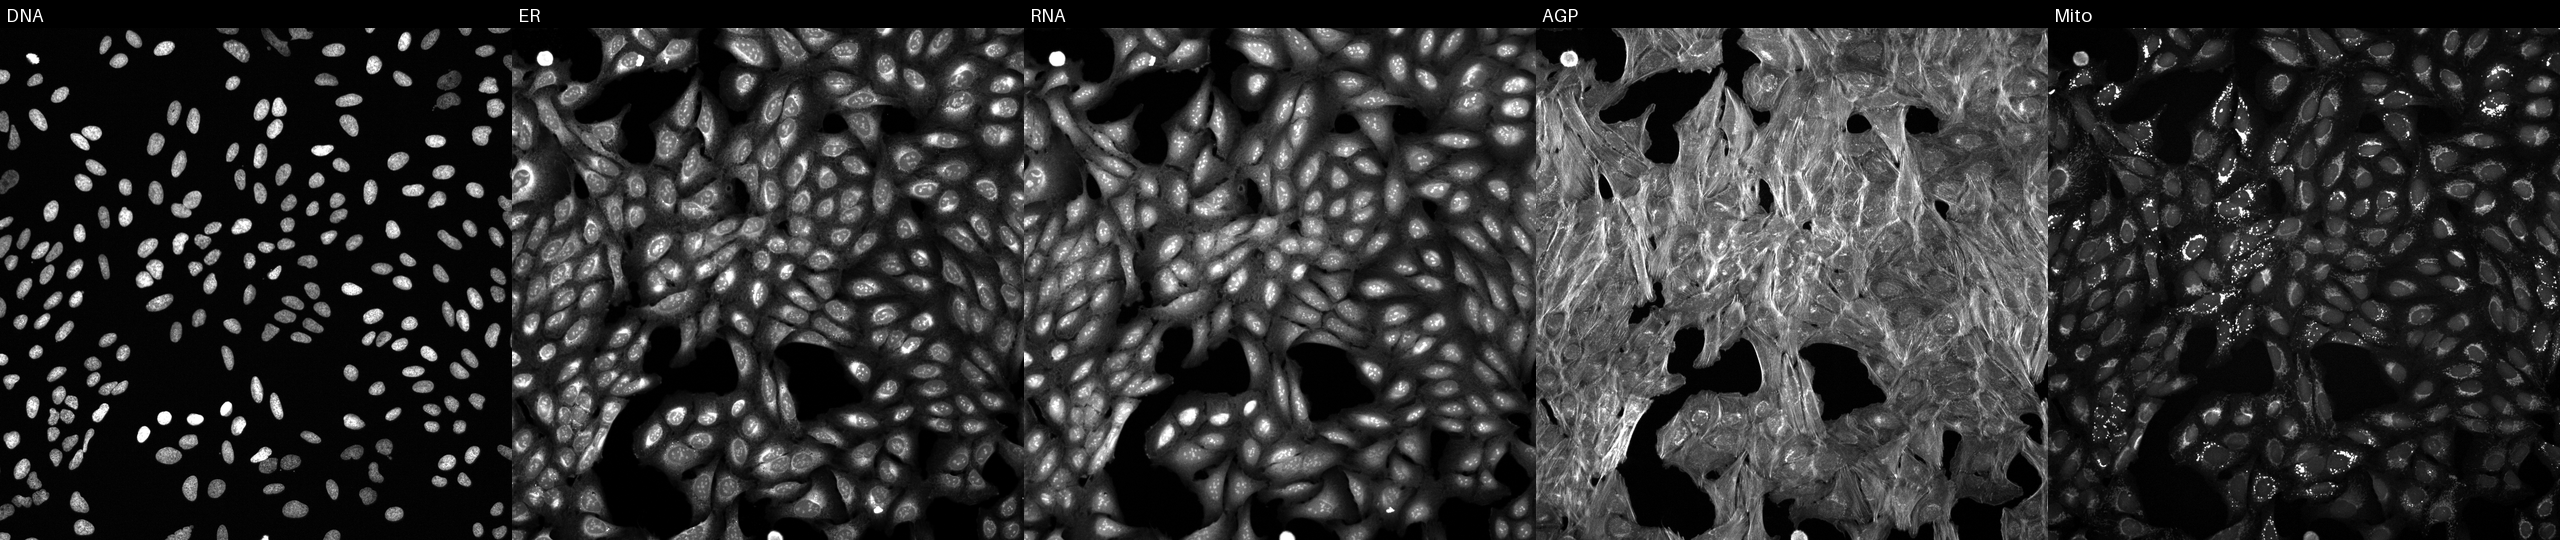
Five-channel Cell Painting image of U2OS cells treated with a small-molecule compound (InChIKey DTGLZDAWLRGWQN-UHFFFAOYSA-N) (JUMP id JCP2022_018074). From left to right: DNA, ER, RNA, AGP, and Mito.